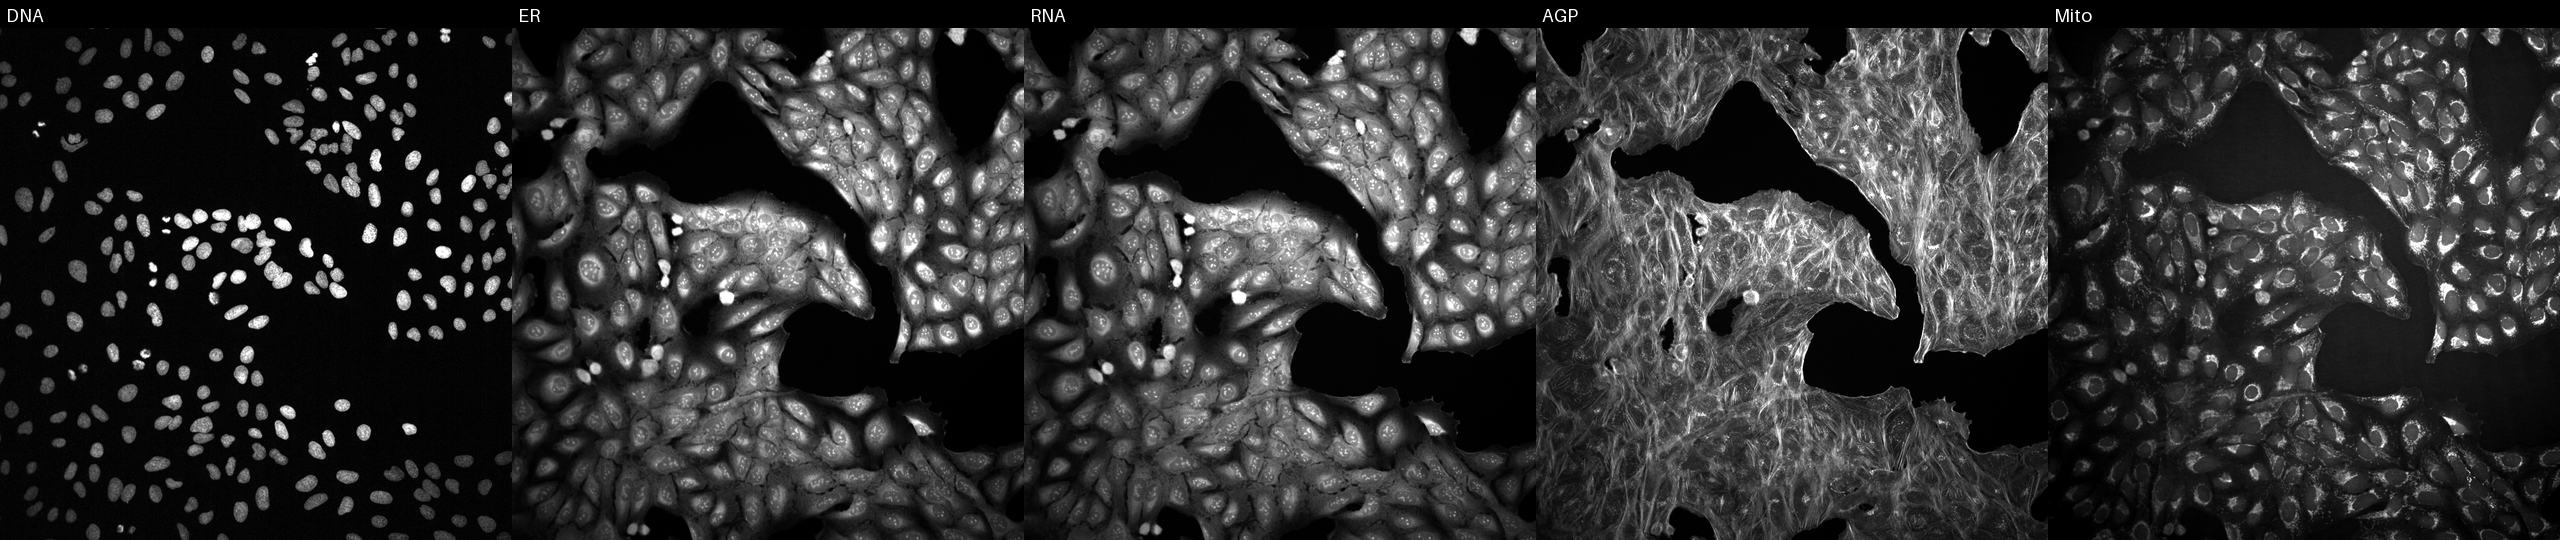
High-content fluorescence microscopy (Cell Painting). Cell line: U2OS. Perturbation: with an unidentified perturbation (not annotated in JUMP metadata). The five panels, left to right, show DNA, ER, RNA, AGP, and Mito.